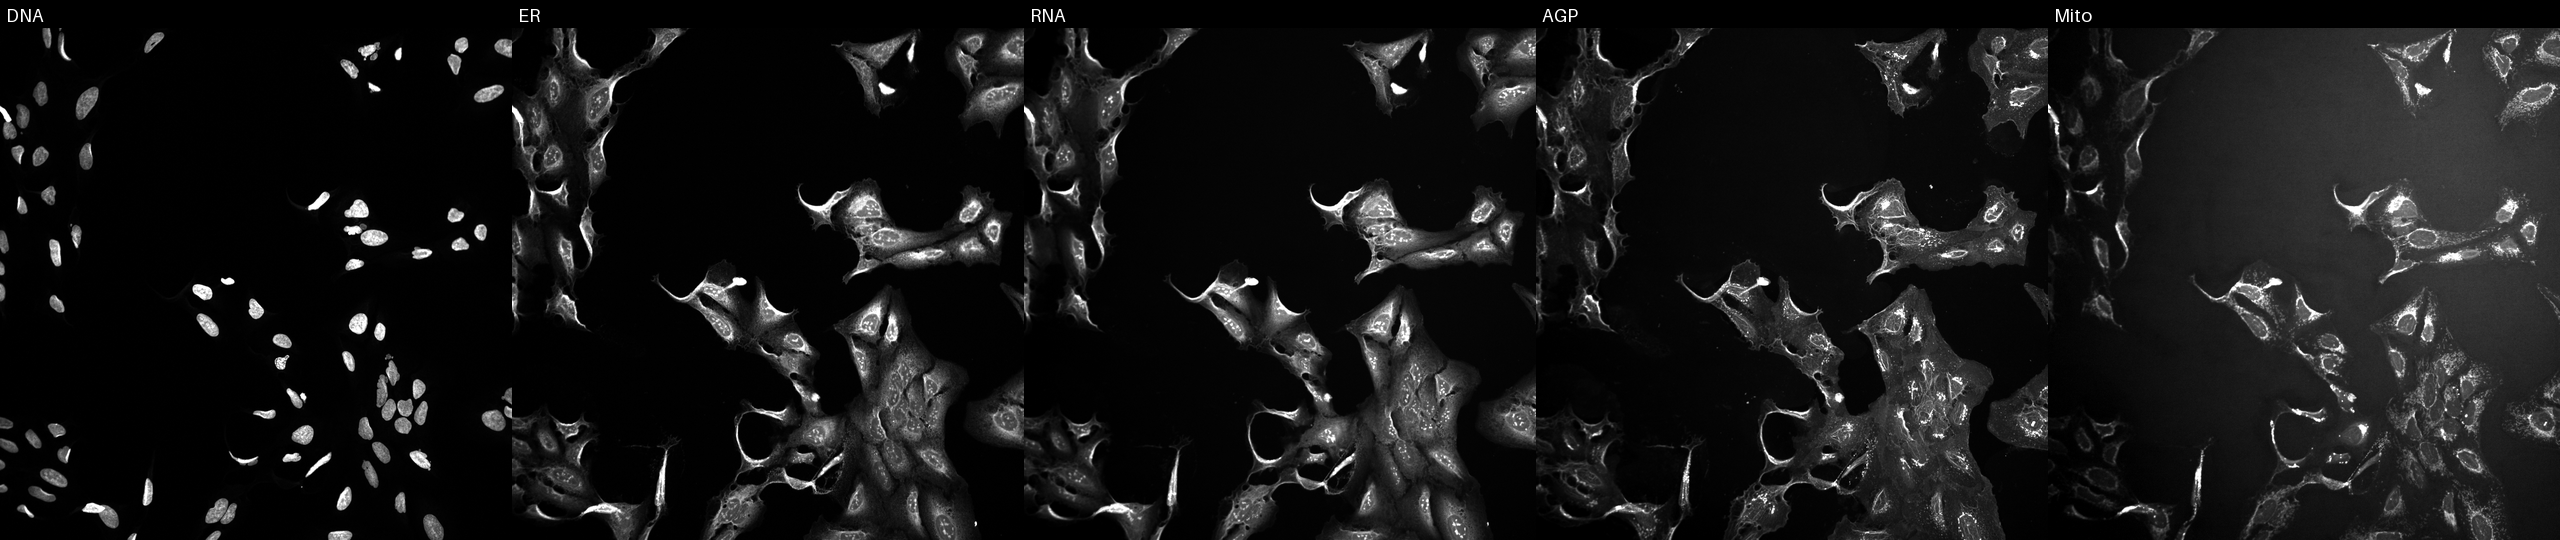
High-content fluorescence microscopy (Cell Painting). Cell line: U2OS. Perturbation: exposed to a small-molecule compound. Panels show, left to right, Hoechst 33342, concanavalin A, SYTO 14, phalloidin and WGA, MitoTracker.